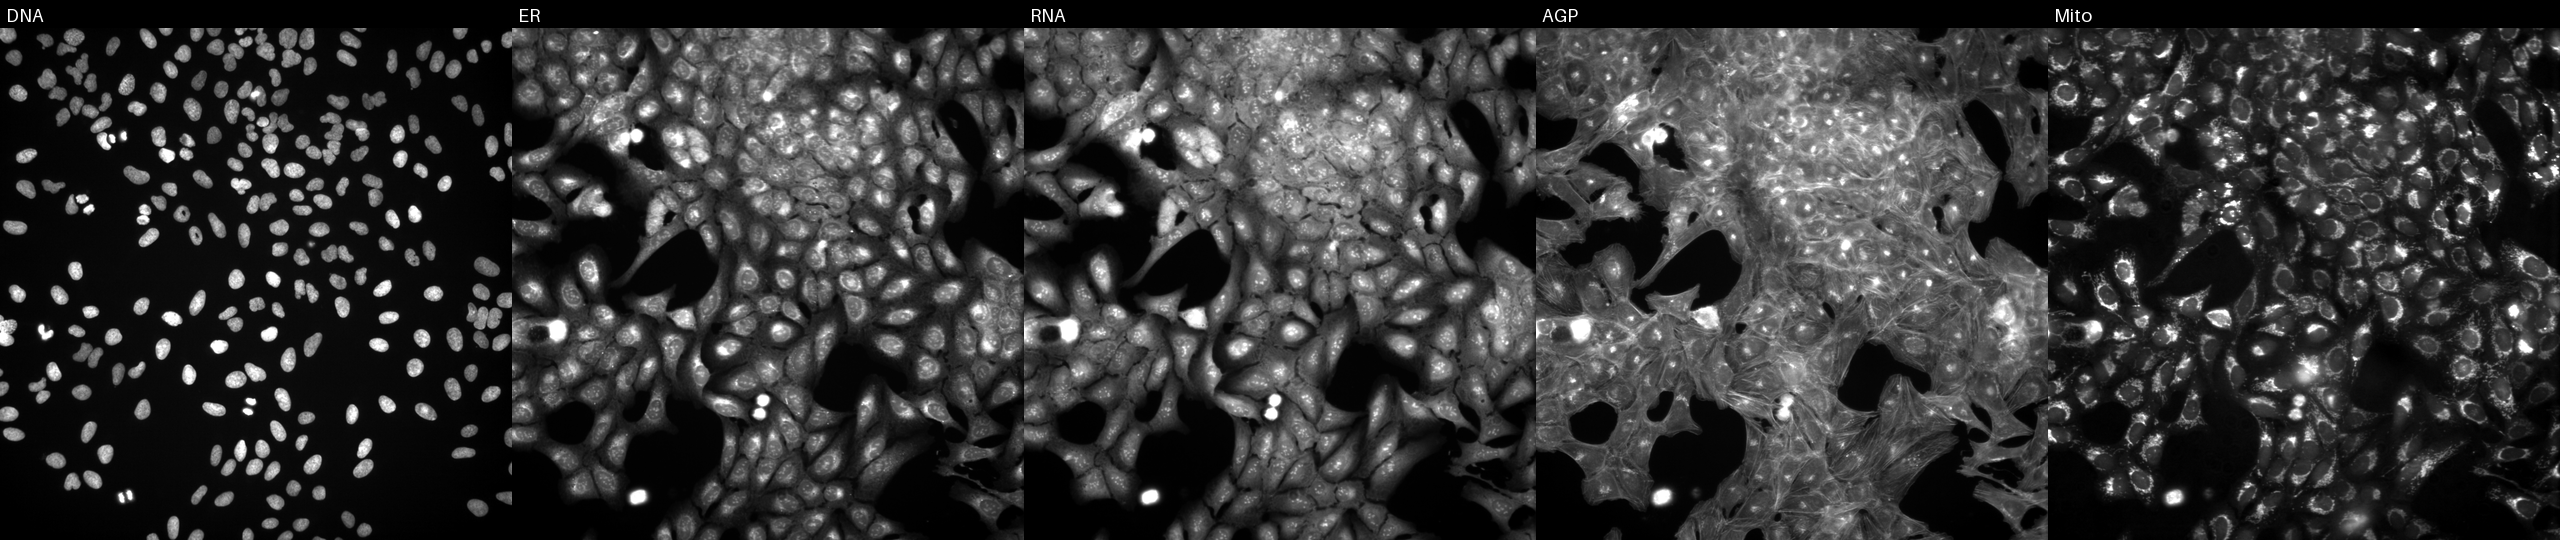
JUMP Cell Painting — TARGET2 plate. U2OS cells treated with DMSO vehicle only (negative control). The five panels, left to right, show DNA, ER, RNA, AGP, and Mito. Source 3, plate JCPQC053, well E23.